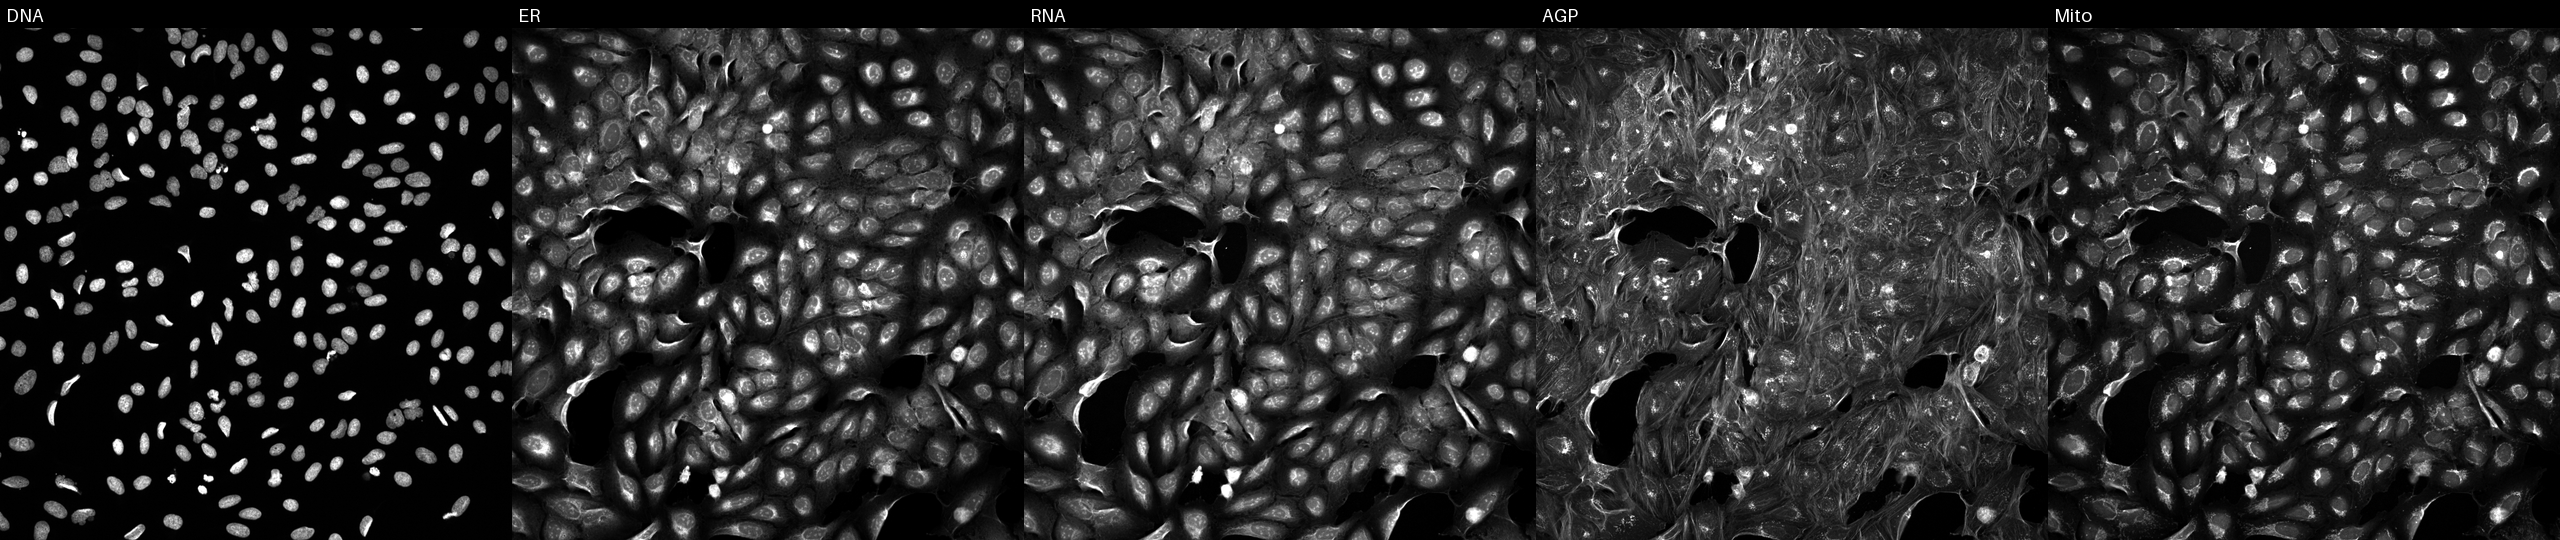
JUMP Cell Painting — TARGET2 plate. U2OS cells treated with a small-molecule compound (JUMP id JCP2022_065525). Panels show, left to right, DNA (nuclei); ER (endoplasmic reticulum); RNA (nucleoli and cytoplasmic RNA); AGP (actin cytoskeleton, Golgi, and plasma membrane); Mito (mitochondria). Source 5, plate ACPJUM012, well M14.